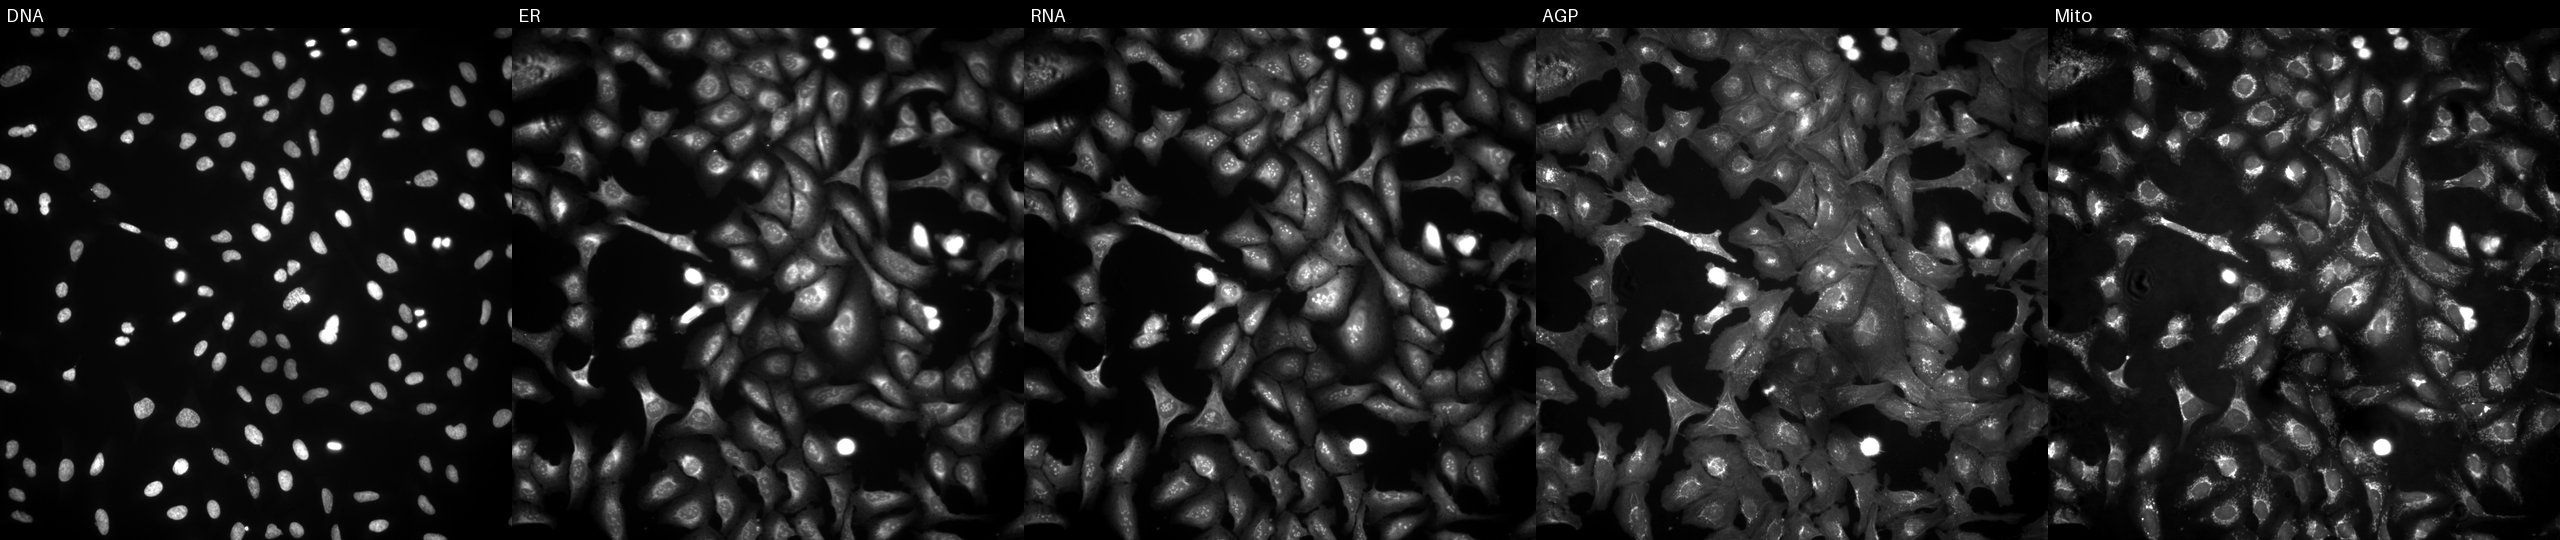
Five-channel Cell Painting image of U2OS cells transduced with an ORF construct for EDNRB. The five panels, left to right, show DNA, ER, RNA, AGP, and Mito. Source 4, plate BR00124790, well B17.